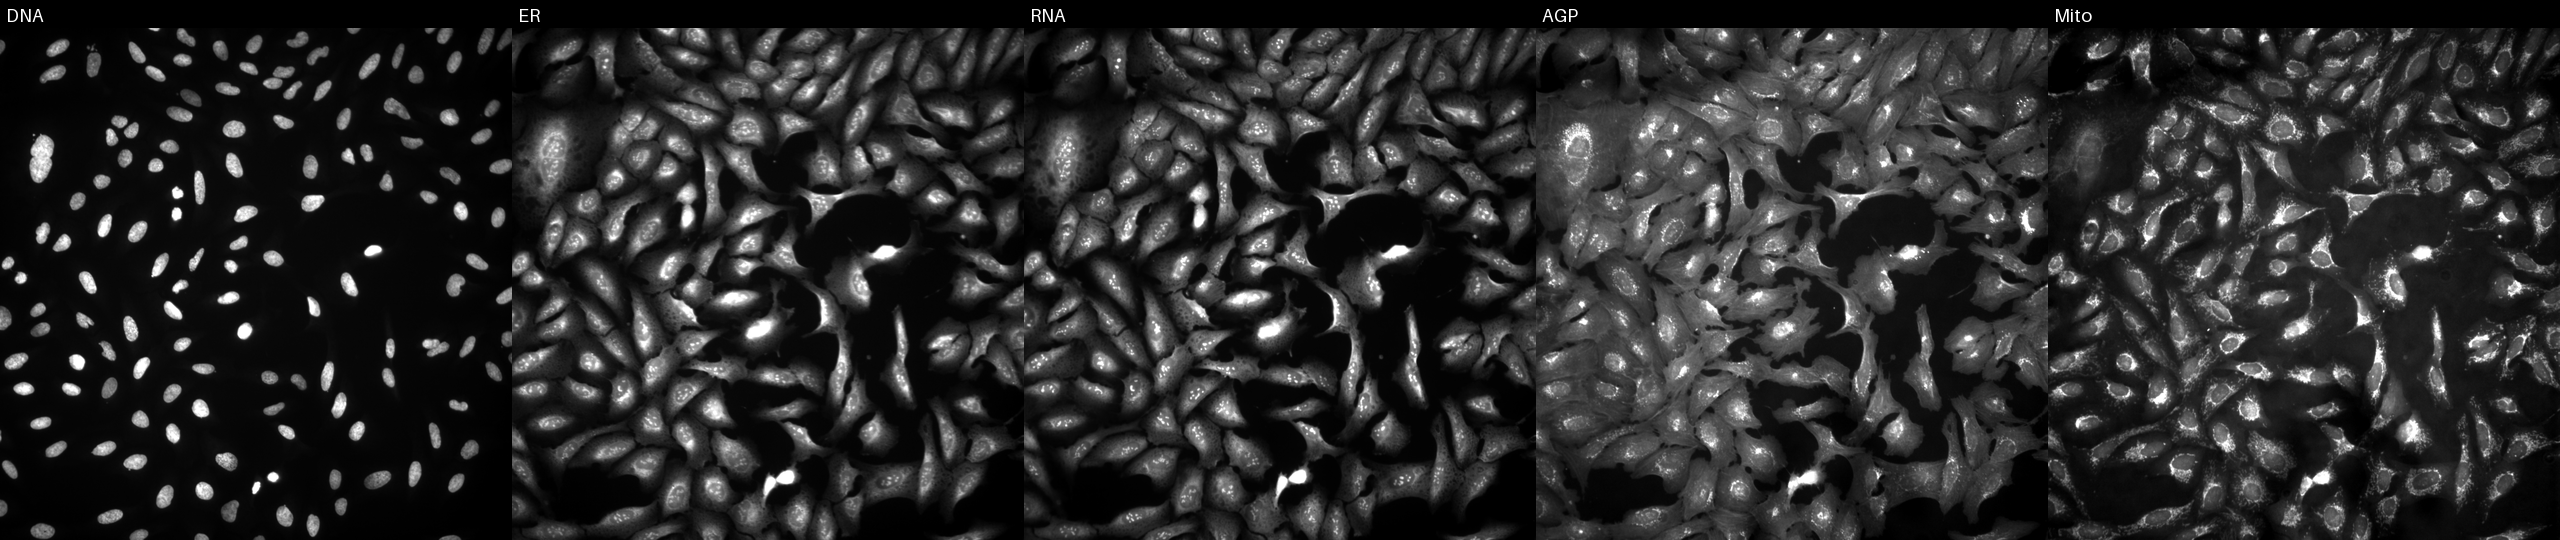
This image strip shows the five Cell Painting channels for a single field of U2OS cells overexpressing BUB1B via ORF transduction (JUMP id JCP2022_905521). Channels (left→right): Hoechst 33342, concanavalin A, SYTO 14, phalloidin and WGA, MitoTracker. Source 4, plate BR00121543, well G15.